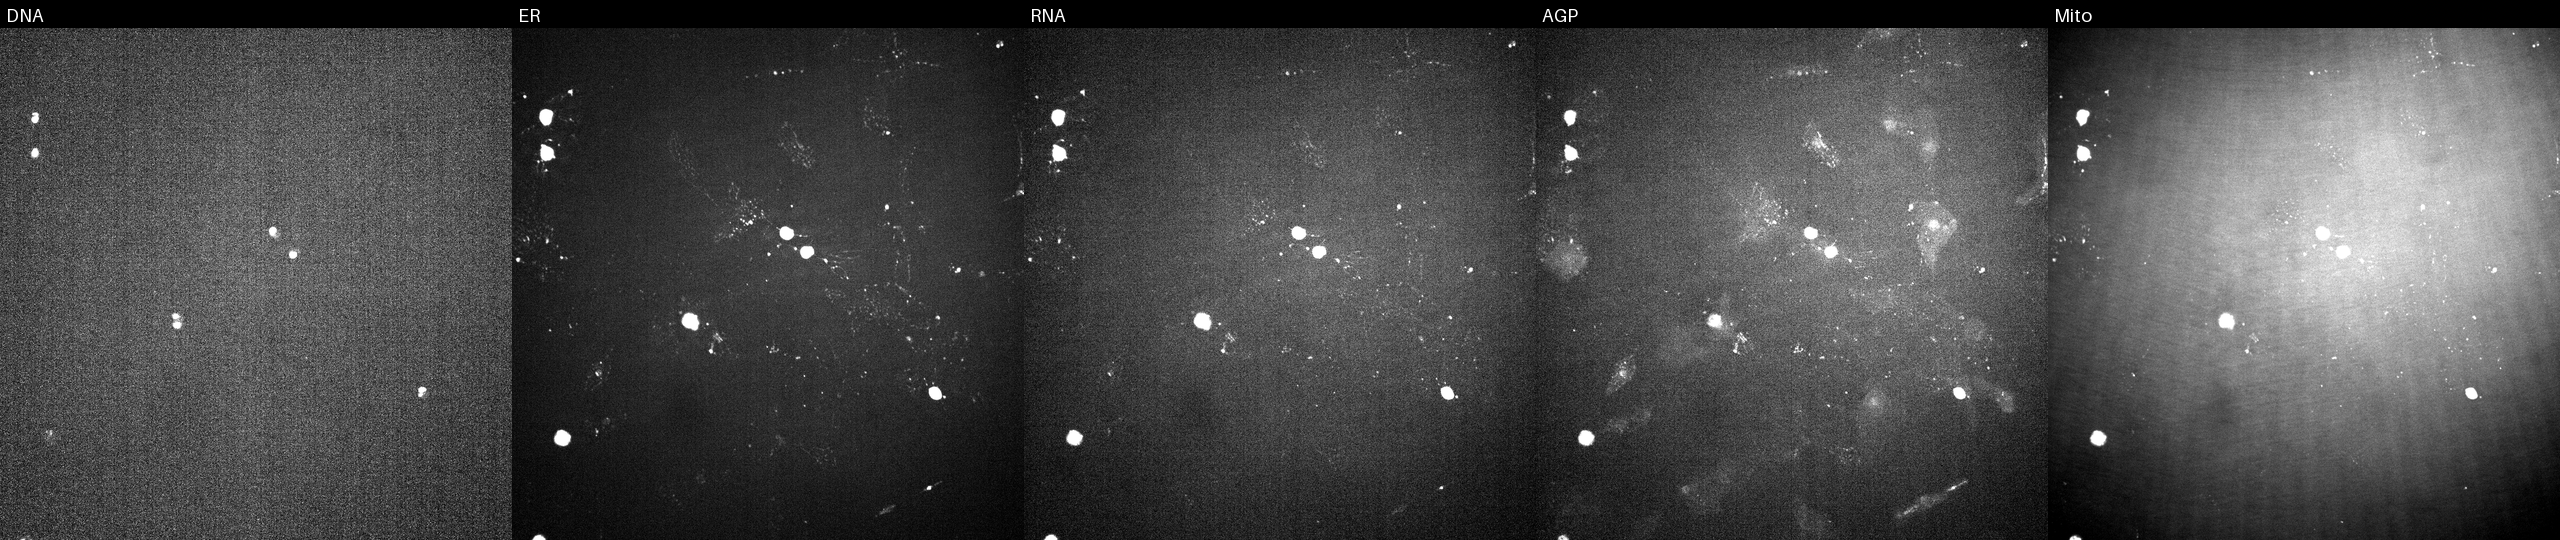
From left to right: DNA (nuclei); ER (endoplasmic reticulum); RNA (nucleoli and cytoplasmic RNA); AGP (actin cytoskeleton, Golgi, and plasma membrane); Mito (mitochondria). U2OS osteosarcoma cells treated with a small-molecule compound (JUMP id JCP2022_081430). Cell Painting assay, JUMP-CP dataset. Source 2, plate 1053597936, well G10.